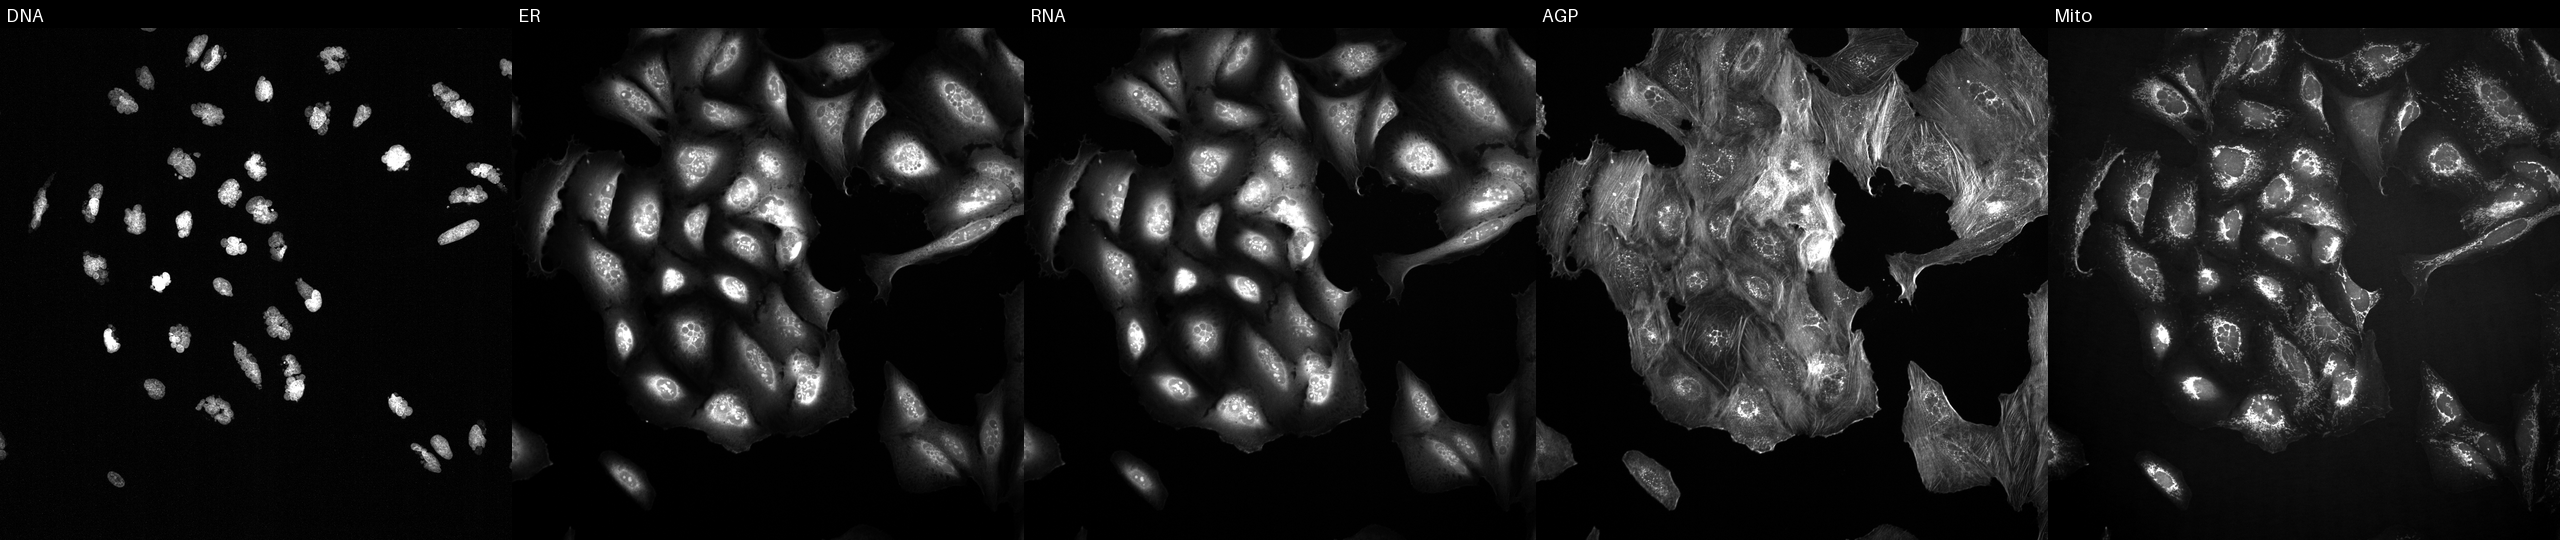
This image strip shows the five Cell Painting channels for a single field of U2OS cells exposed to the positive-control compound AMG900. Panels show, left to right, DNA, ER, RNA, AGP, and Mito. Source 2, plate 1053601756, well J01.